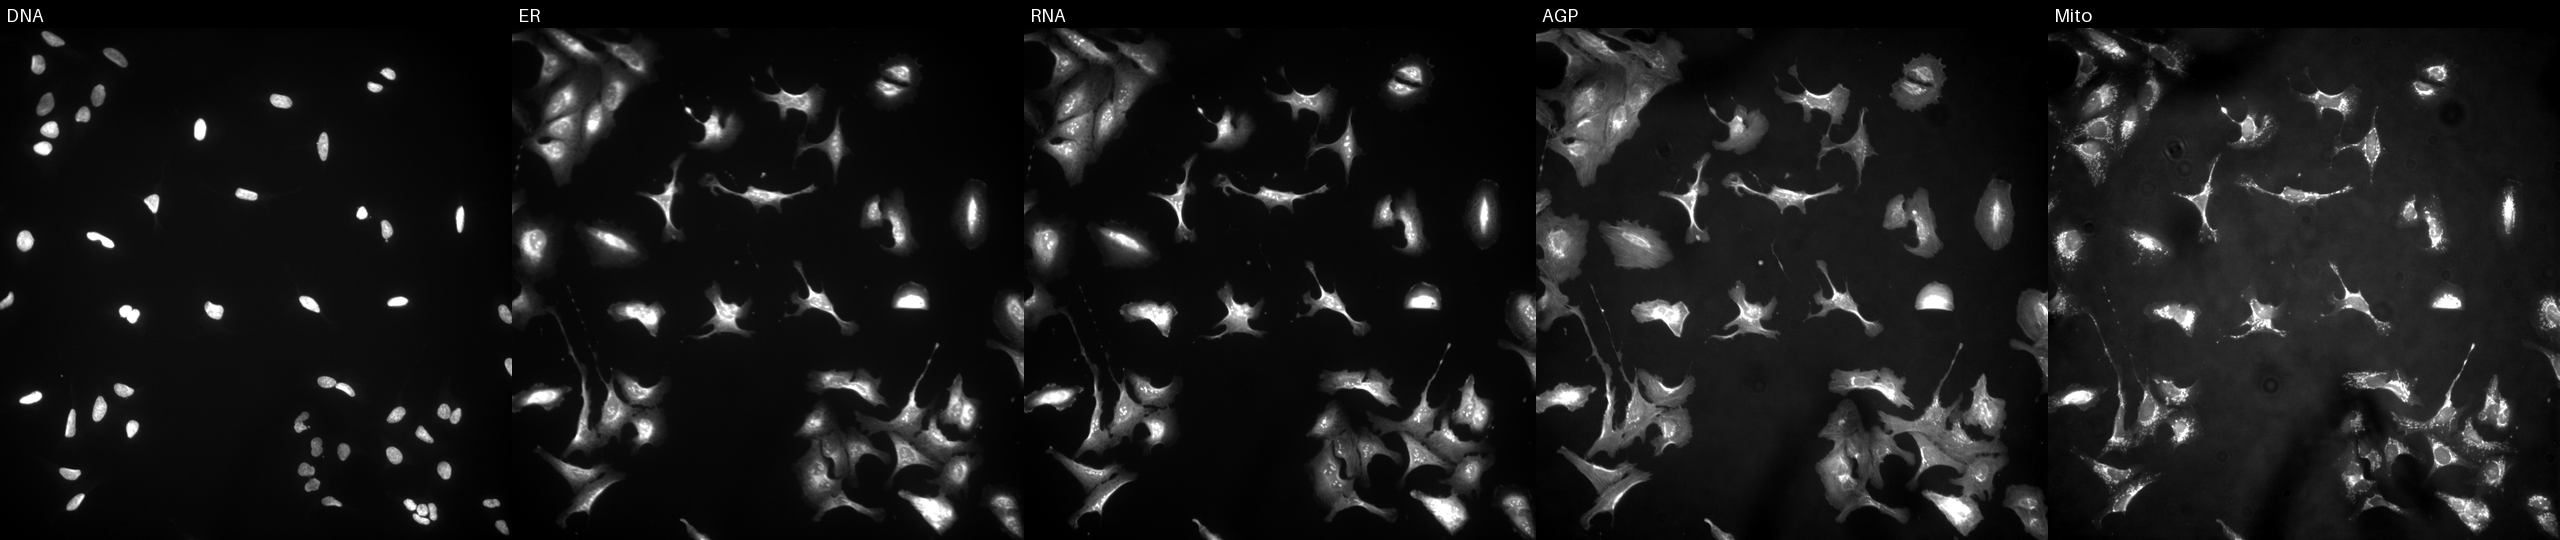
U2OS cells, Cell Painting assay, transduced with an ORF construct for SLFN12. The five panels, left to right, show DNA, ER, RNA, AGP, and Mito. Each panel is percentile-stretched 16-bit fluorescence.